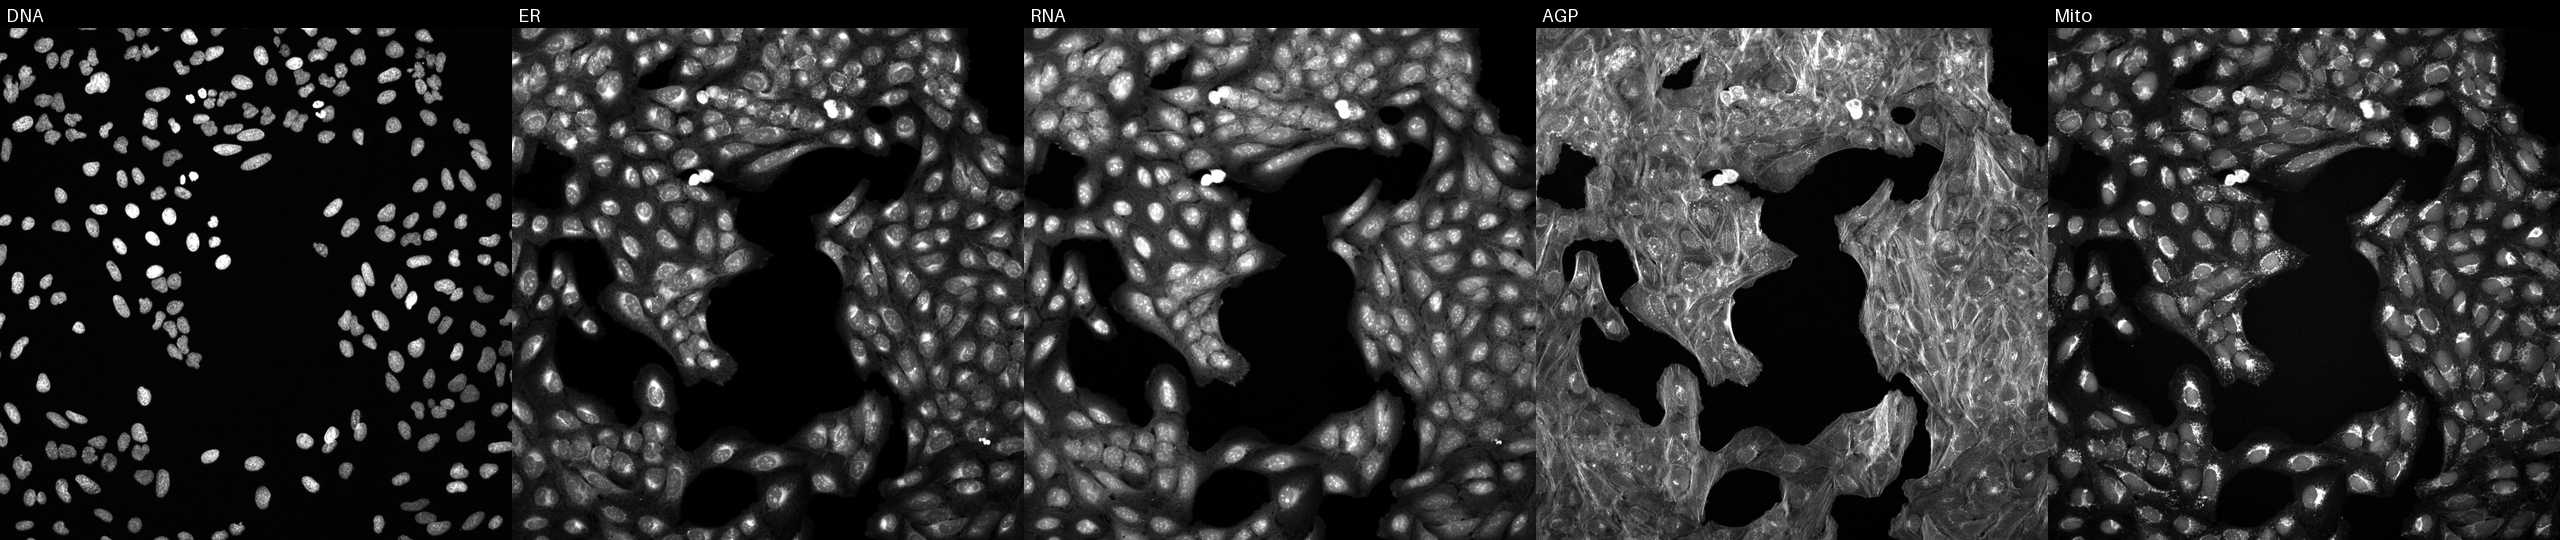
JUMP Cell Painting — TARGET2 plate. U2OS cells treated with a small-molecule compound. Panels show, left to right, DNA (nuclei); ER (endoplasmic reticulum); RNA (nucleoli and cytoplasmic RNA); AGP (actin cytoskeleton, Golgi, and plasma membrane); Mito (mitochondria).